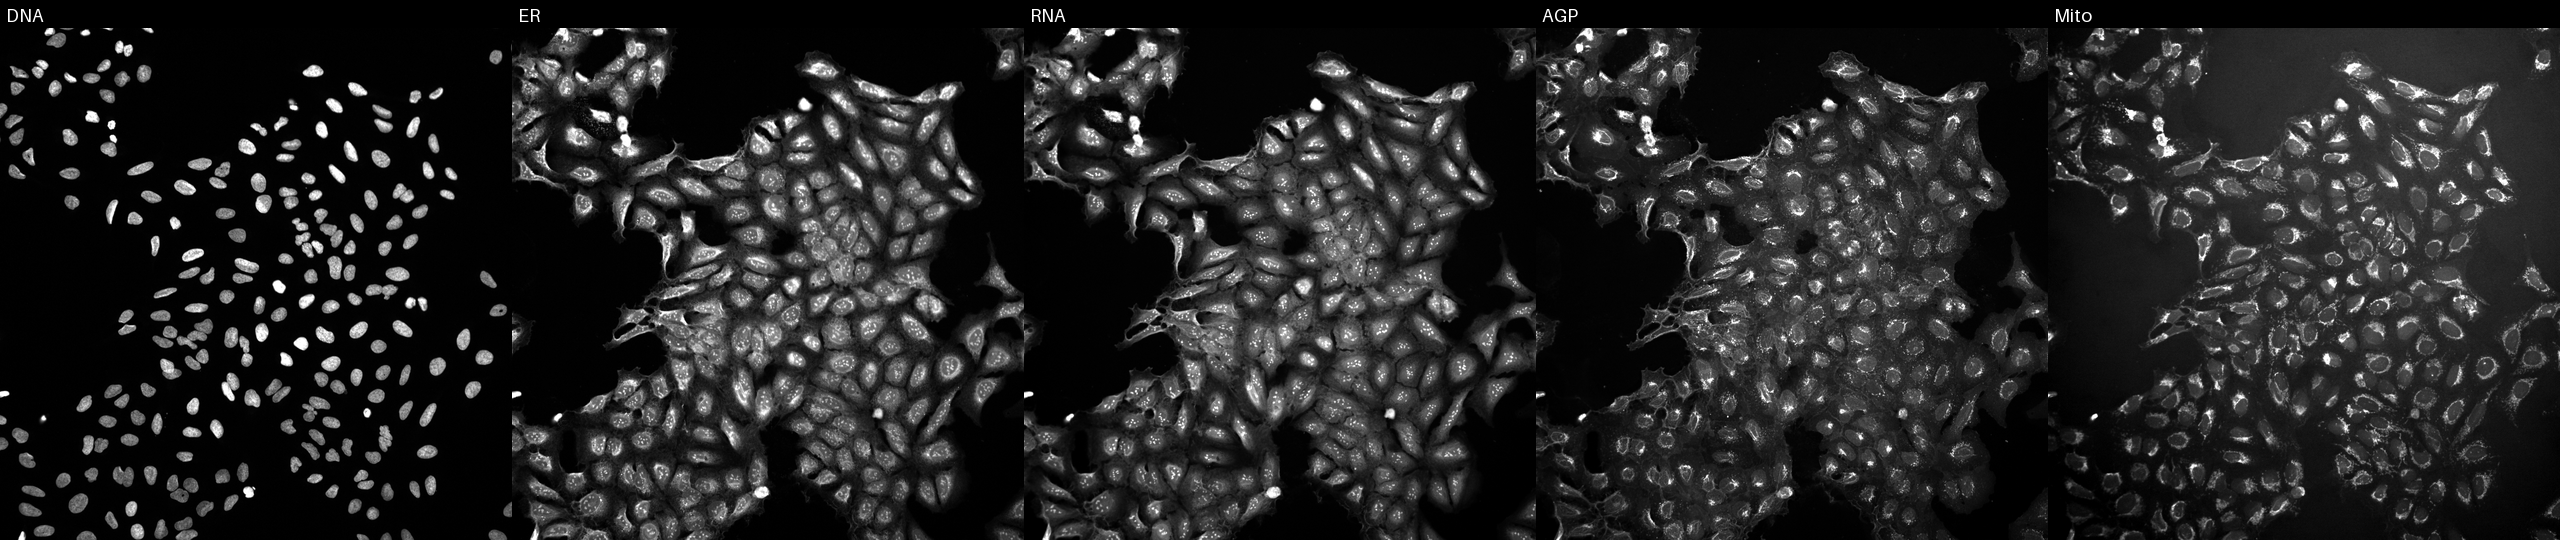
Five-channel Cell Painting image of U2OS cells exposed to a small-molecule compound (InChIKey MVCQKIKWYUURMU-UHFFFAOYSA-N) (JUMP id JCP2022_056730). Channels (left→right): DNA (nuclei); ER (endoplasmic reticulum); RNA (nucleoli and cytoplasmic RNA); AGP (actin cytoskeleton, Golgi, and plasma membrane); Mito (mitochondria). Source 10, plate Dest210803-153958, well G11.